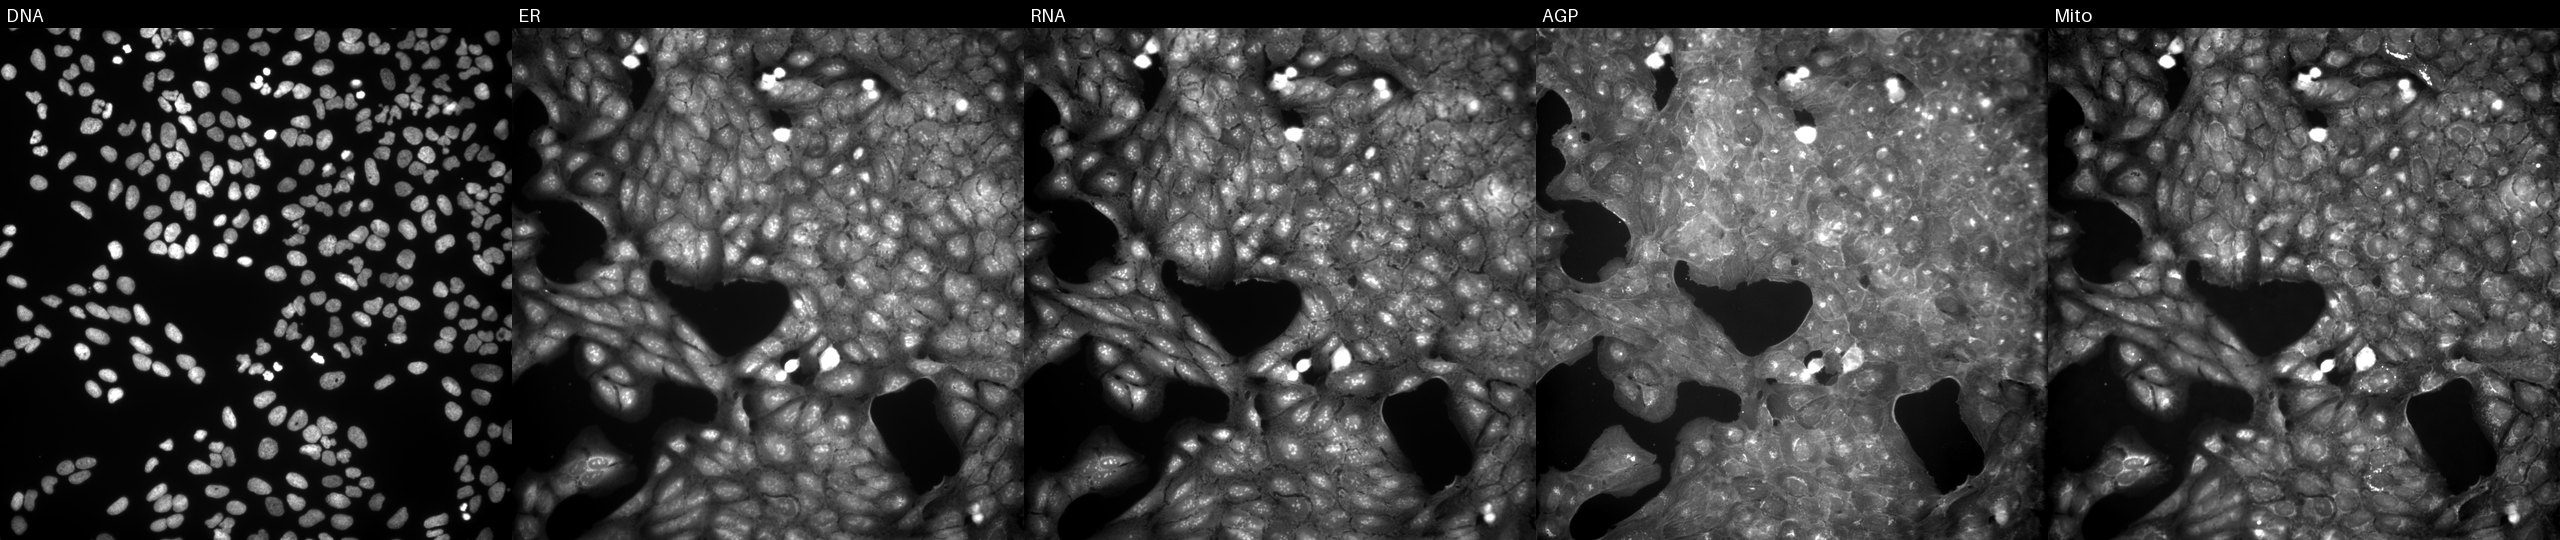
From left to right: DNA, ER, RNA, AGP, and Mito. U2OS osteosarcoma cells treated with a small-molecule compound (InChIKey HPIVQSYLMYADQE-UHFFFAOYSA-N) (JUMP id JCP2022_031702). Cell Painting assay, JUMP-CP dataset. Source 9, plate GR00003382, well F39.